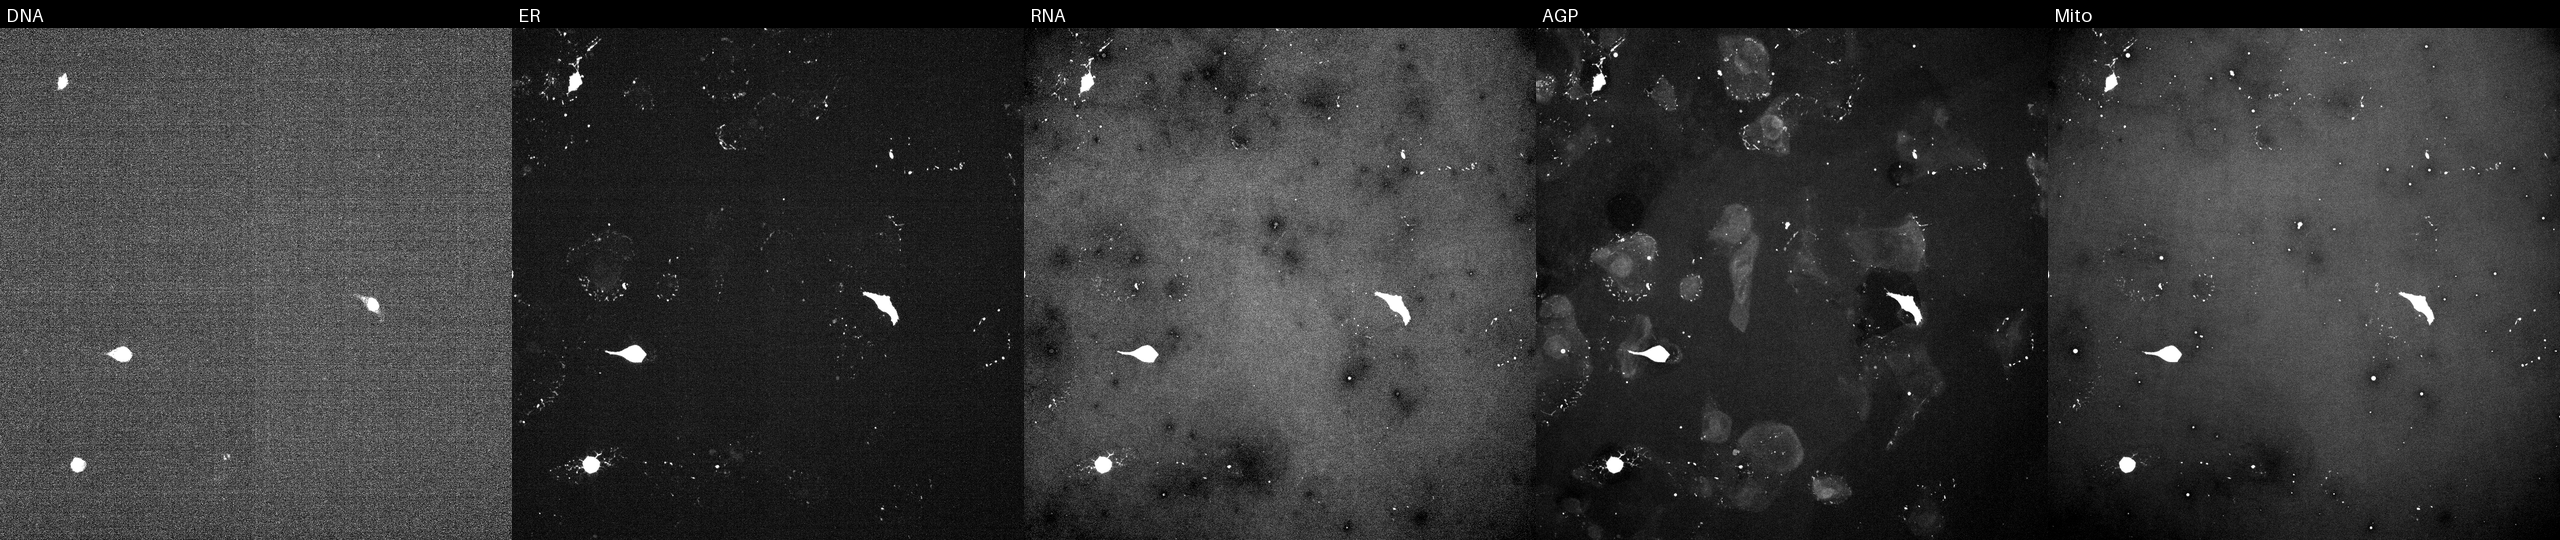
High-content fluorescence microscopy (Cell Painting). Cell line: U2OS. Perturbation: treated with a small-molecule compound [SMILES: Cc1ccc(C=C2CNCC(=Cc3ccc(C)cc3)C2=O)cc1] (JUMP id JCP2022_069131). Panels show, left to right, Hoechst 33342, concanavalin A, SYTO 14, phalloidin and WGA, MitoTracker.